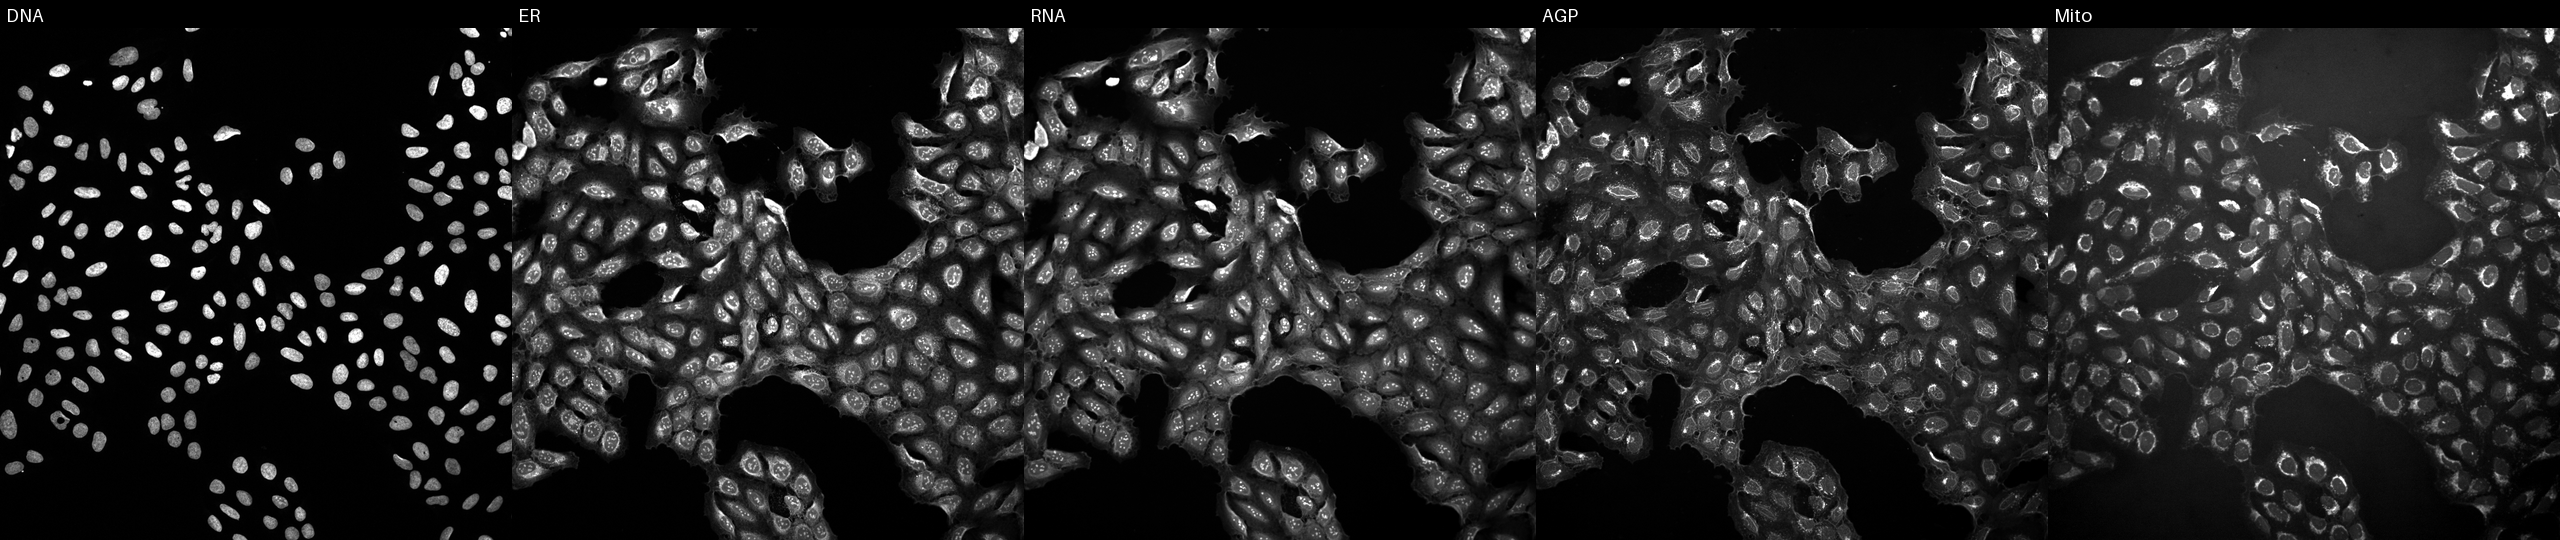
High-content fluorescence microscopy (Cell Painting). Cell line: U2OS. Perturbation: perturbed with a small-molecule compound. The five panels, left to right, show DNA (nuclei); ER (endoplasmic reticulum); RNA (nucleoli and cytoplasmic RNA); AGP (actin cytoskeleton, Golgi, and plasma membrane); Mito (mitochondria).